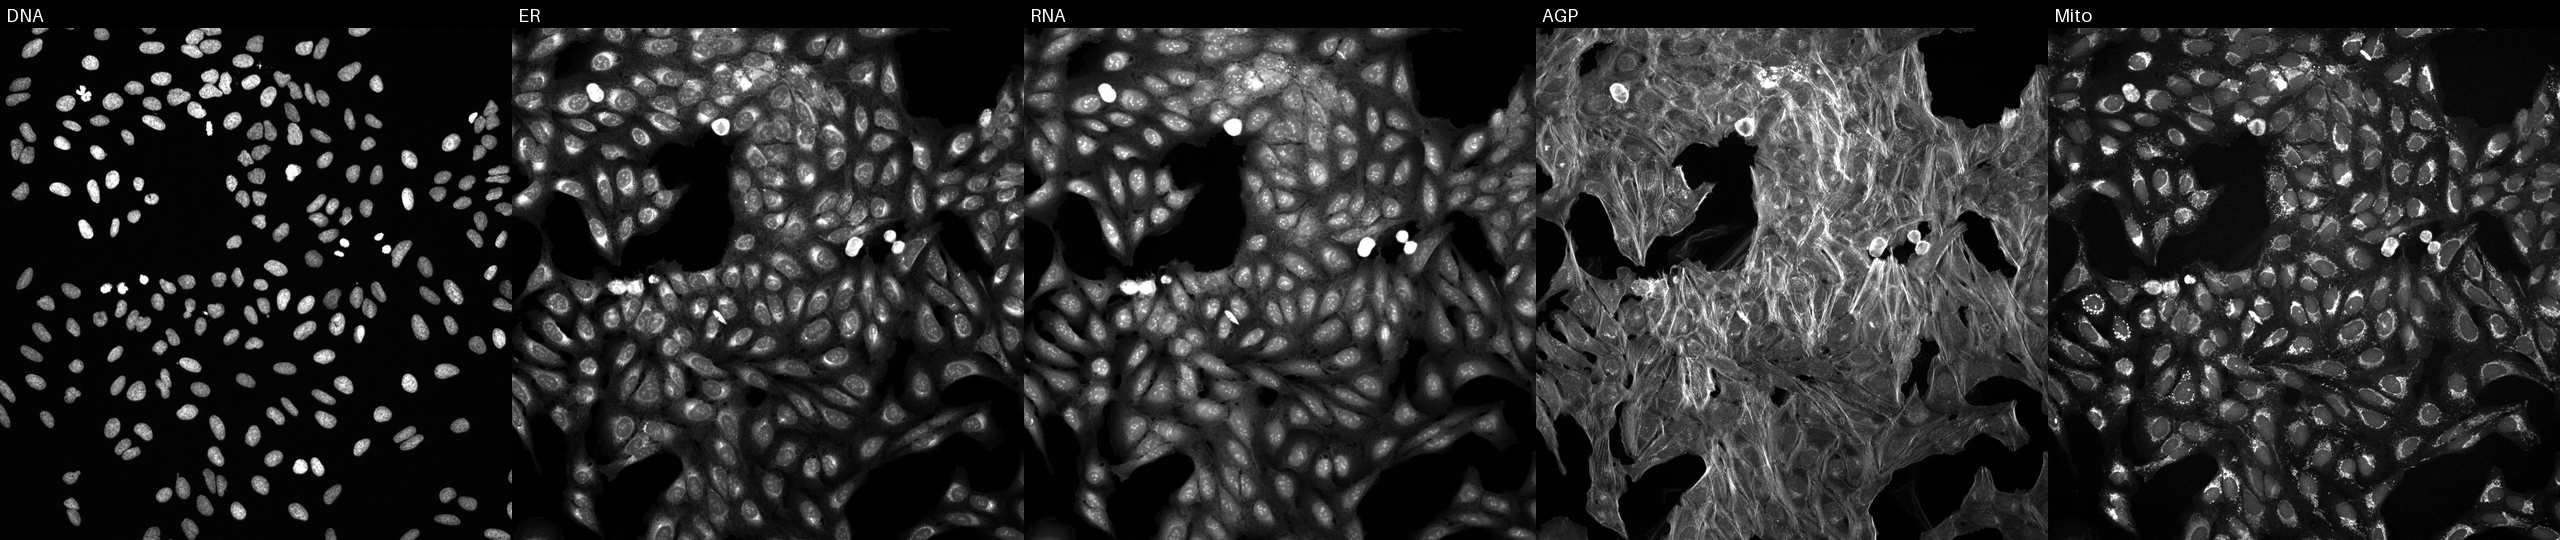
Five-channel Cell Painting image of U2OS cells exposed to a small-molecule compound (InChIKey ZYGHJZDHTFUPRJ-UHFFFAOYSA-N) [SMILES: O=c1ccc2ccccc2o1] (JUMP id JCP2022_116437). Panels show, left to right, Hoechst 33342, concanavalin A, SYTO 14, phalloidin and WGA, MitoTracker. Source 6, plate 110000293081, well J18.